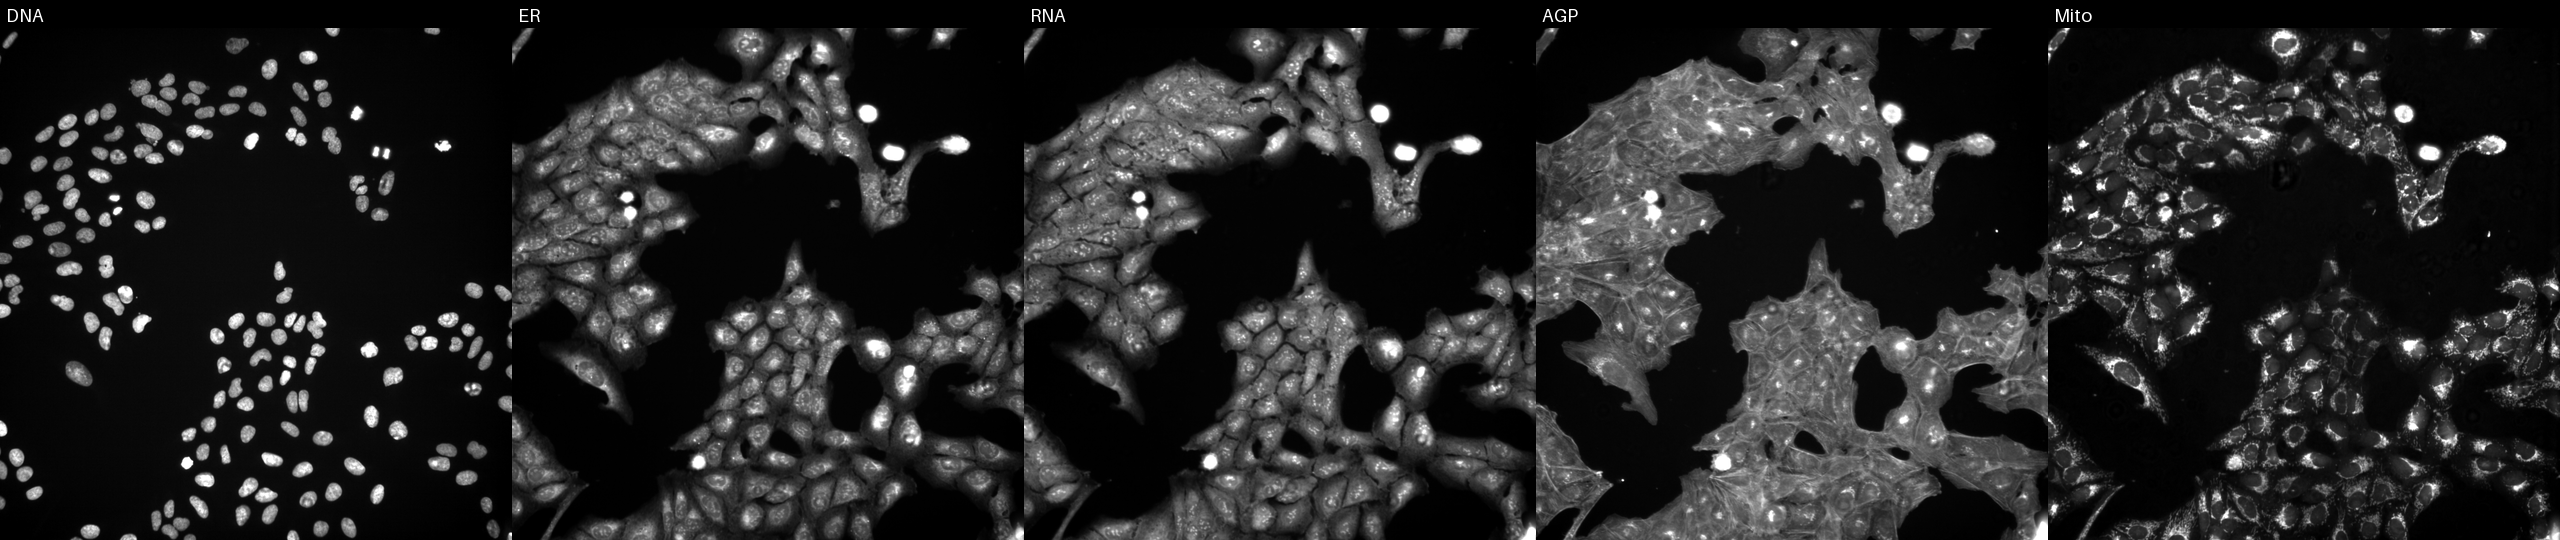
High-content fluorescence microscopy (Cell Painting). Cell line: U2OS. Perturbation: perturbed with a small-molecule compound (InChIKey NLSSUSRERAMBTA-UHFFFAOYSA-N) (JUMP id JCP2022_059825). Channels (left→right): Hoechst 33342, concanavalin A, SYTO 14, phalloidin and WGA, MitoTracker.